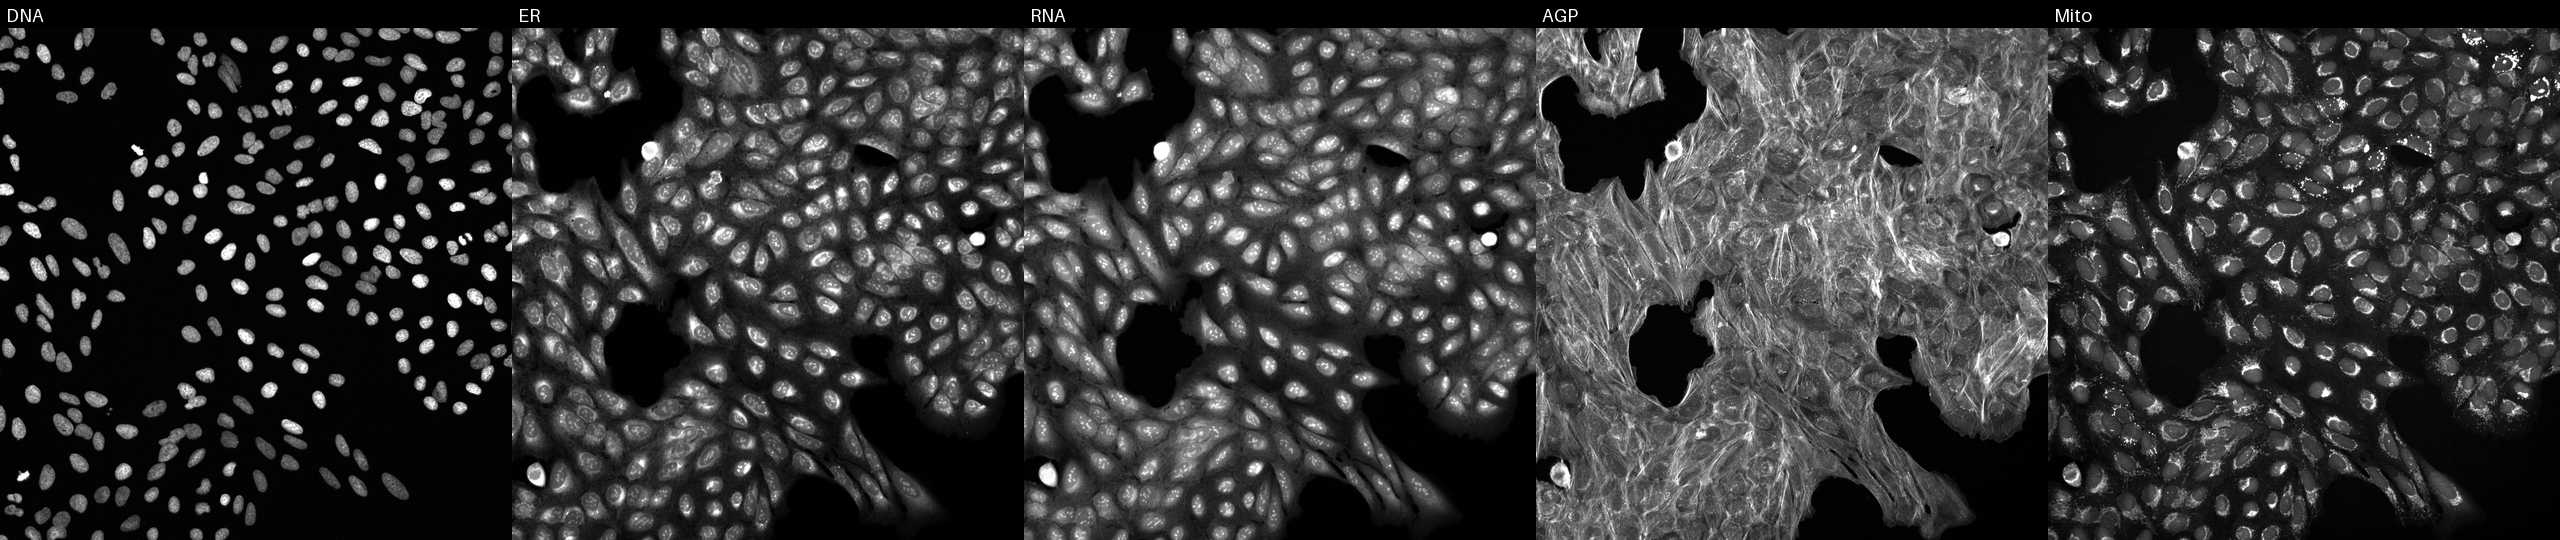
This image strip shows the five Cell Painting channels for a single field of U2OS cells exposed to a small-molecule compound (InChIKey RXRUEKGTMXUFRY-UHFFFAOYSA-N). Channels (left→right): DNA (nuclei); ER (endoplasmic reticulum); RNA (nucleoli and cytoplasmic RNA); AGP (actin cytoskeleton, Golgi, and plasma membrane); Mito (mitochondria).